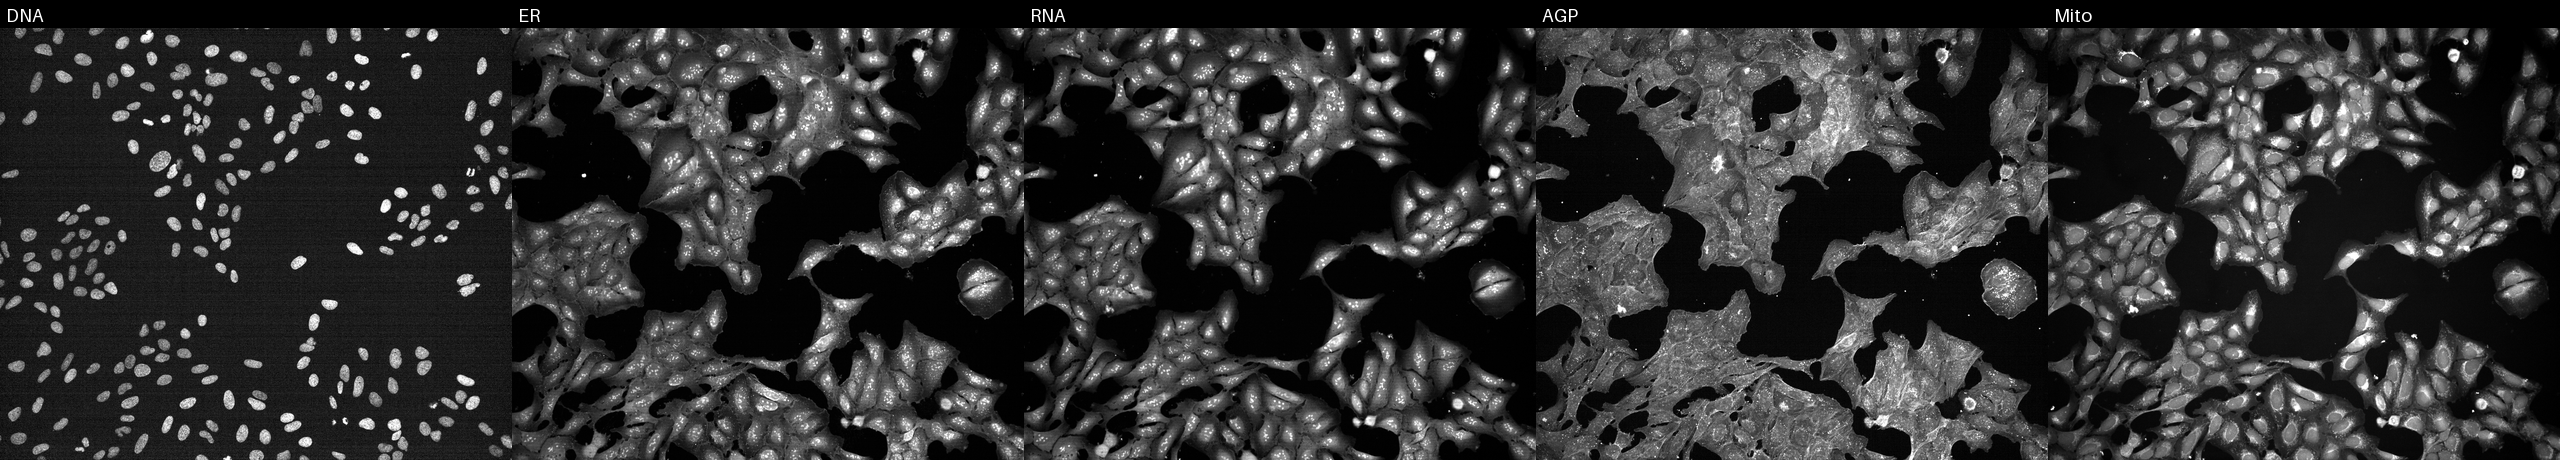
This image strip shows the five Cell Painting channels for a single field of U2OS cells perturbed with a small-molecule compound [SMILES: CC(C)c1ccc2oc3[nH]c(=N)c(C(=O)O)cc3c(=O)c2c1] (JUMP id JCP2022_083099). The five panels, left to right, show DNA (nuclei); ER (endoplasmic reticulum); RNA (nucleoli and cytoplasmic RNA); AGP (actin cytoskeleton, Golgi, and plasma membrane); Mito (mitochondria).